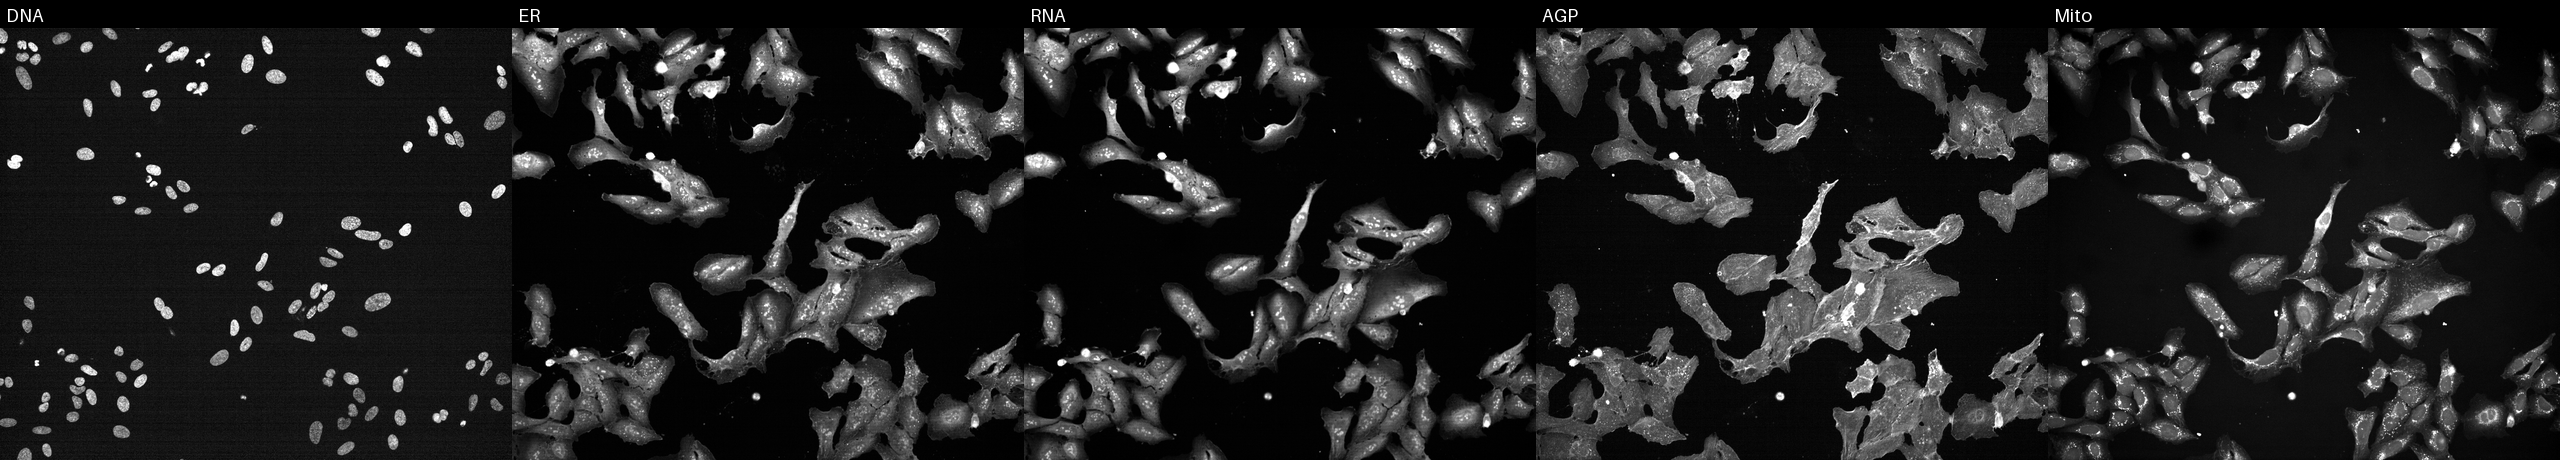
Channels (left→right): Hoechst 33342, concanavalin A, SYTO 14, phalloidin and WGA, MitoTracker. U2OS osteosarcoma cells treated with a small-molecule compound (JUMP id JCP2022_096067). Cell Painting assay, JUMP-CP dataset.